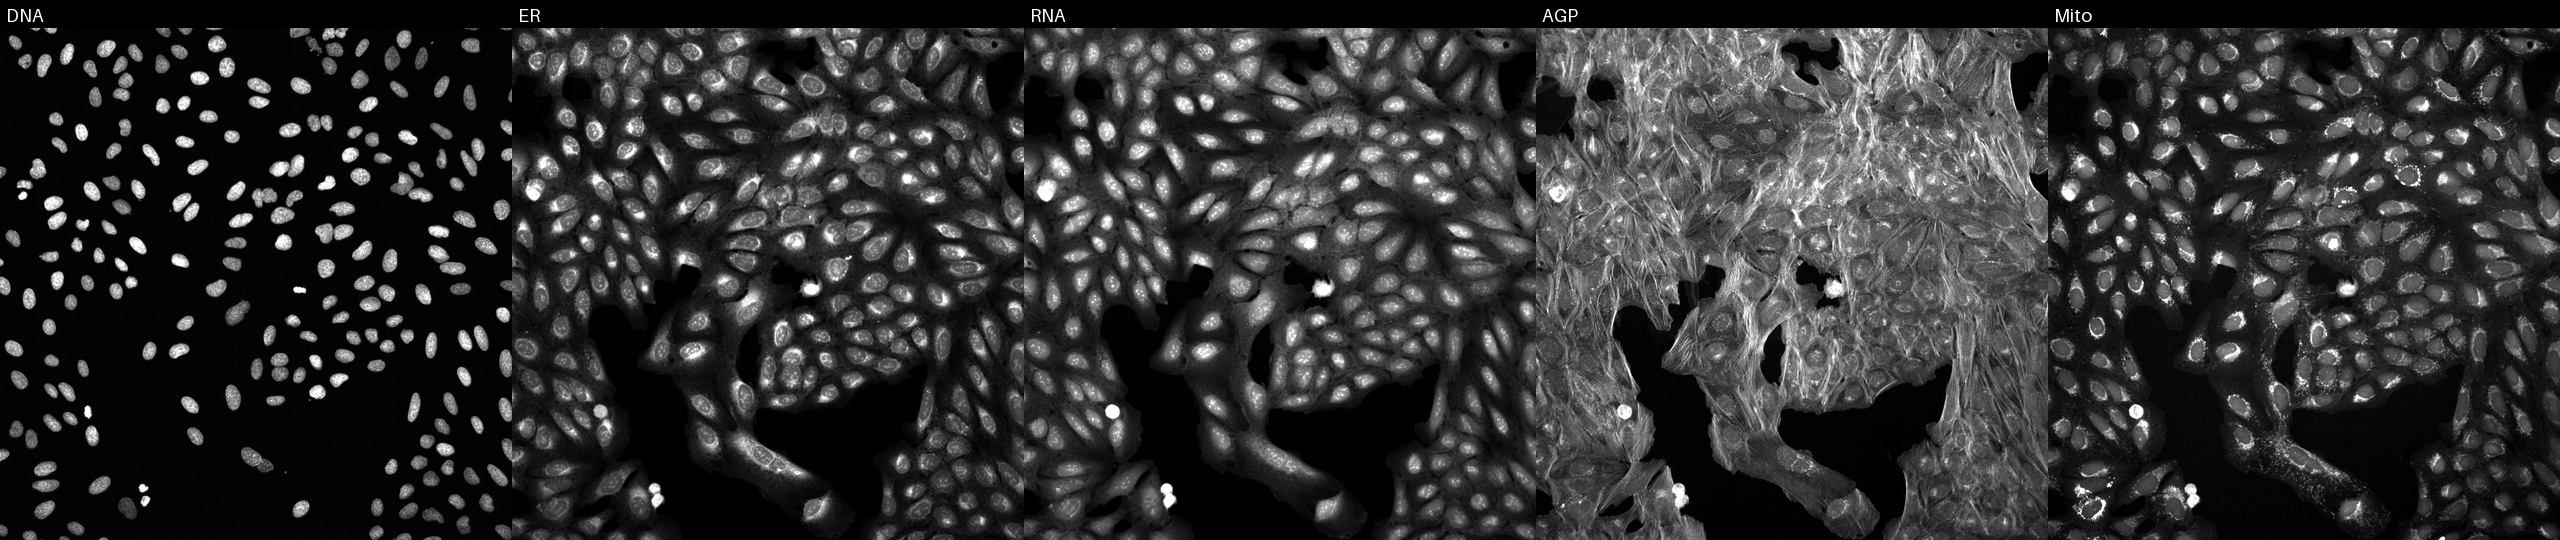
This image strip shows the five Cell Painting channels for a single field of U2OS cells exposed to a small-molecule compound (InChIKey ALBKMJDFBZVHAK-UHFFFAOYSA-N) (JUMP id JCP2022_002118). From left to right: DNA (nuclei); ER (endoplasmic reticulum); RNA (nucleoli and cytoplasmic RNA); AGP (actin cytoskeleton, Golgi, and plasma membrane); Mito (mitochondria).